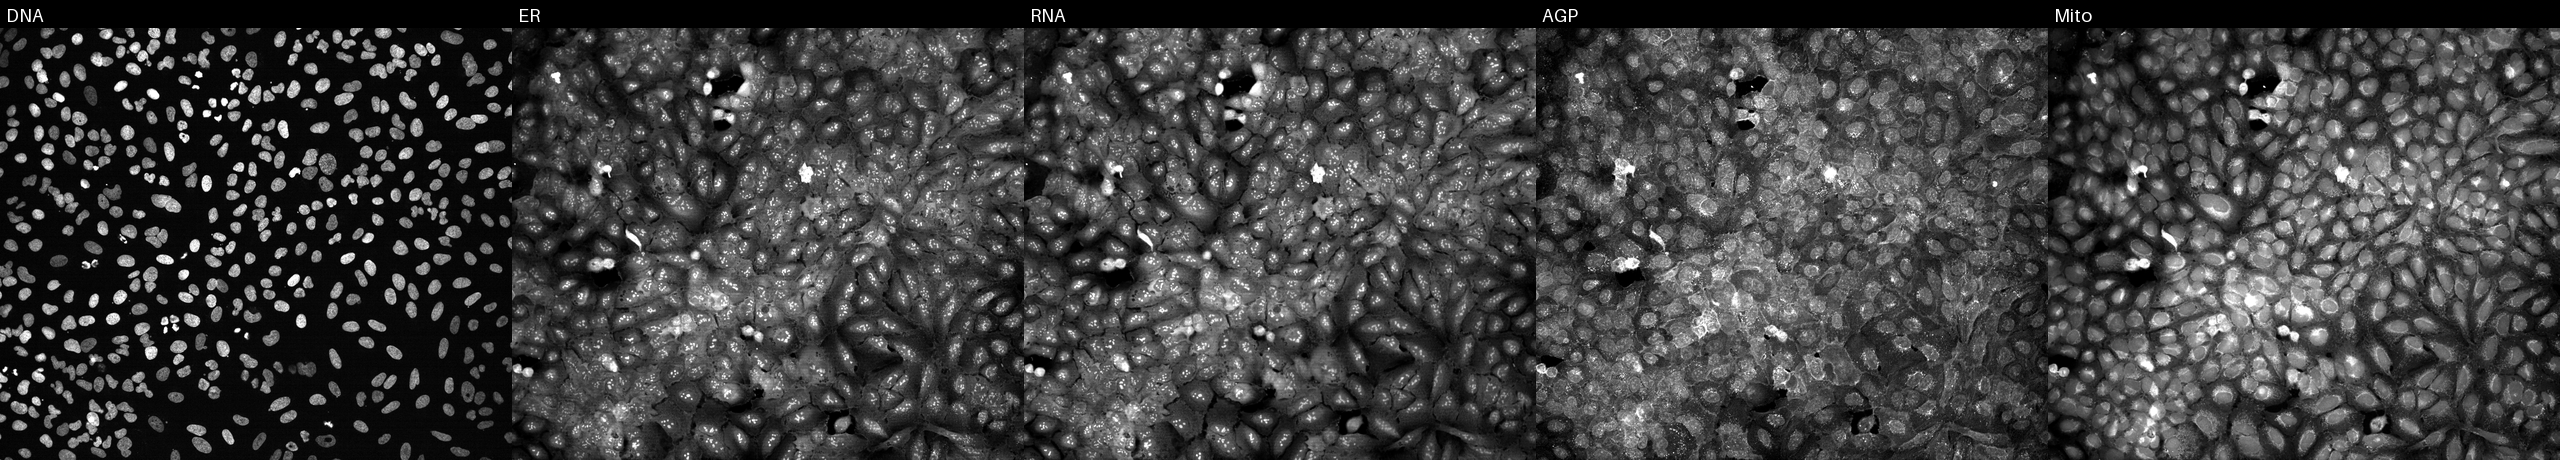
U2OS cells, Cell Painting assay, following CRISPR knockout of MS4A8. Panels show, left to right, Hoechst 33342, concanavalin A, SYTO 14, phalloidin and WGA, MitoTracker. Each panel is percentile-stretched 16-bit fluorescence. Source 13, plate CP-CC9-R1-02, well P21.